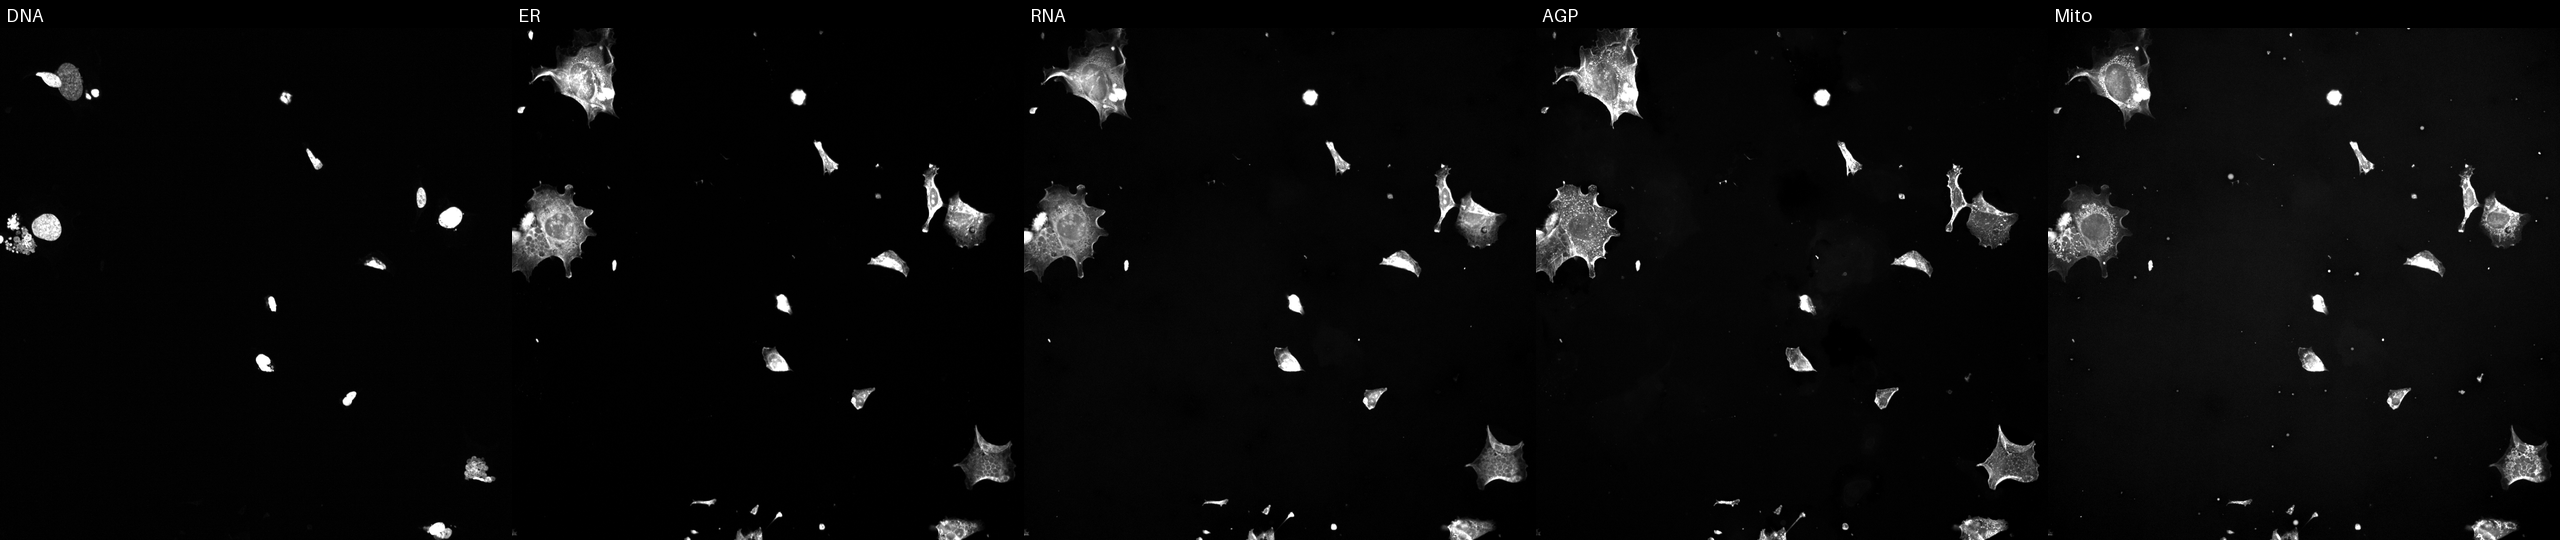
From left to right: Hoechst 33342, concanavalin A, SYTO 14, phalloidin and WGA, MitoTracker. U2OS osteosarcoma cells perturbed with a small-molecule compound [SMILES: COc1cc(OC)c(C=CS(=O)(=O)Cc2ccc(OC)c(O[PH](=O)(=O)O)c2)c(OC)c1]. Cell Painting assay, JUMP-CP dataset.